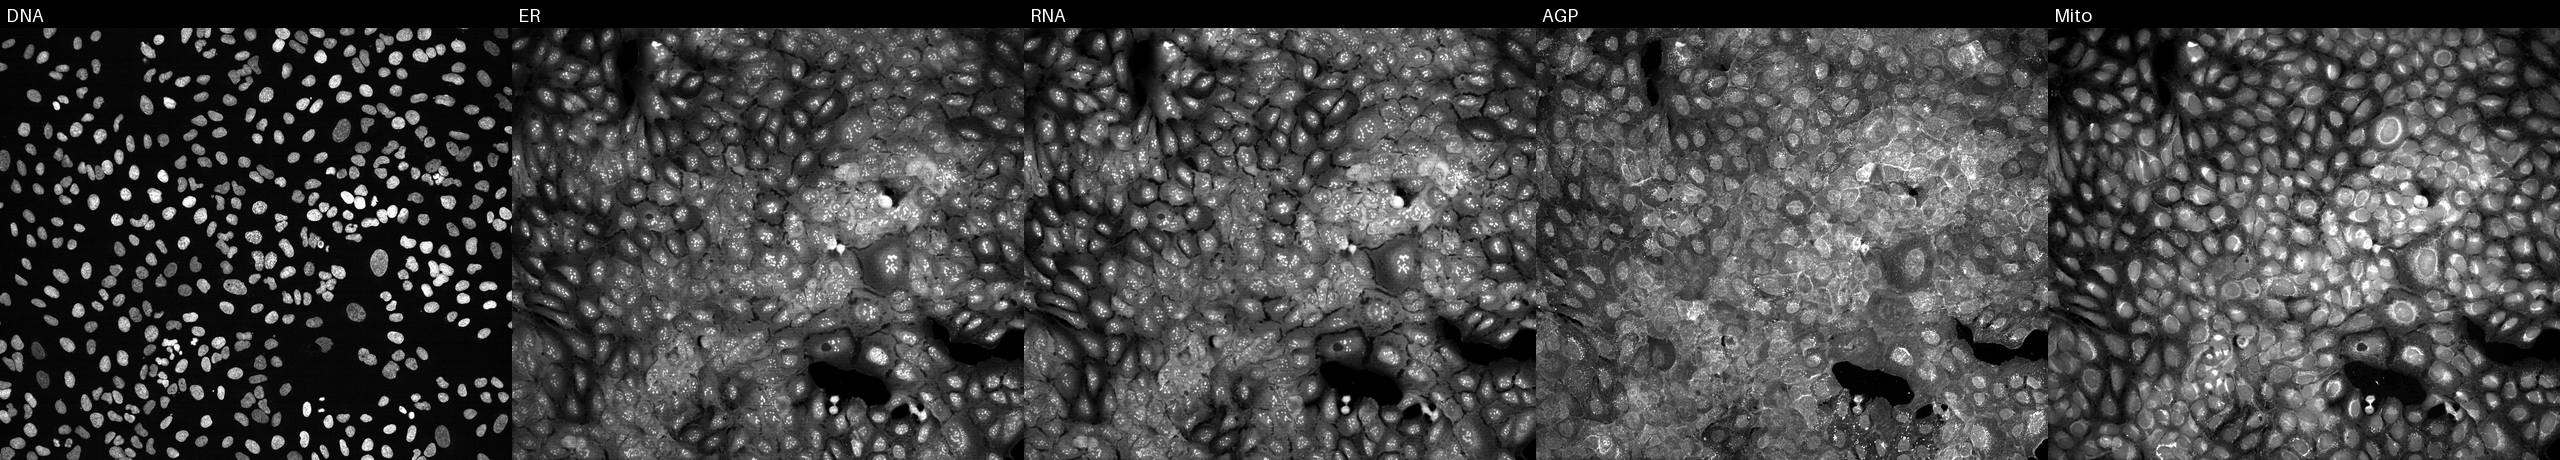
This image strip shows the five Cell Painting channels for a single field of U2OS cells CRISPR-edited to disrupt OGG1 (JUMP id JCP2022_804782). From left to right: DNA (nuclei); ER (endoplasmic reticulum); RNA (nucleoli and cytoplasmic RNA); AGP (actin cytoskeleton, Golgi, and plasma membrane); Mito (mitochondria). Source 13, plate CP-CC9-R1-01, well B08.